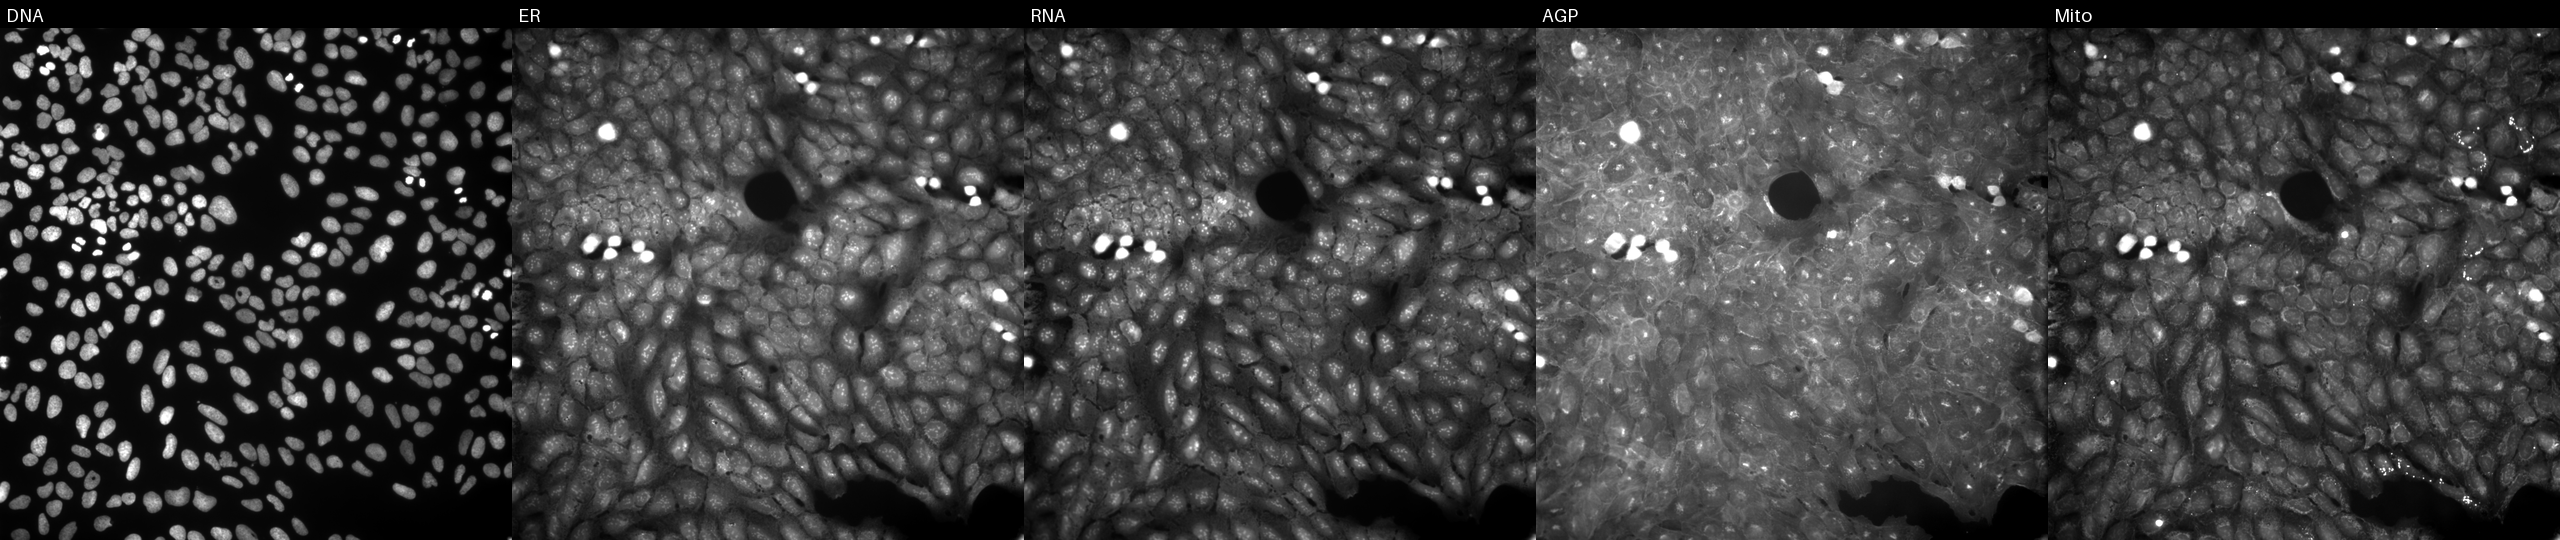
U2OS cells, Cell Painting assay, treated with dexamethasone (positive-control compound). Panels show, left to right, Hoechst 33342, concanavalin A, SYTO 14, phalloidin and WGA, MitoTracker. Each panel is percentile-stretched 16-bit fluorescence.